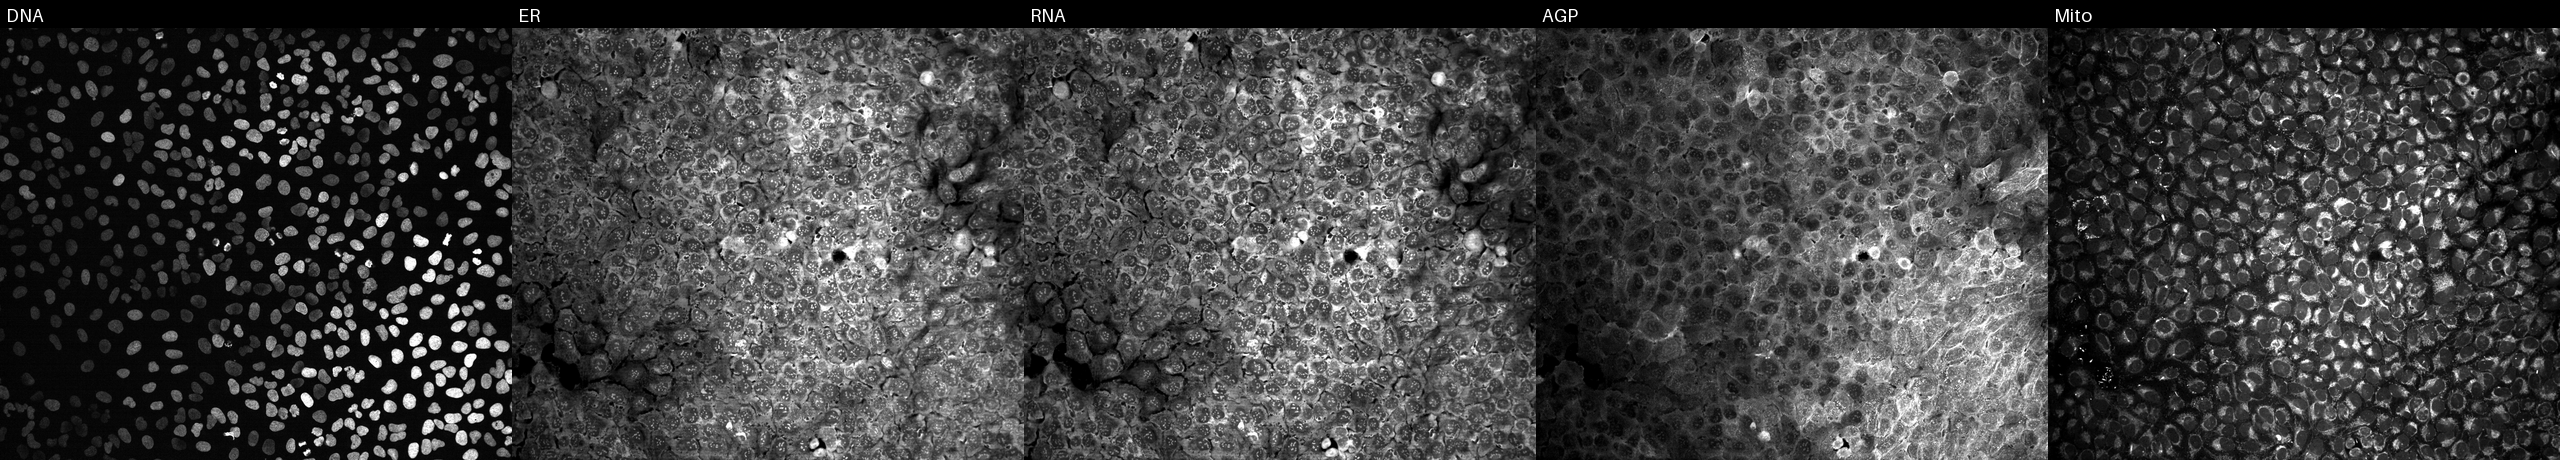
Five-channel Cell Painting image of U2OS cells treated with aloxistatin (positive-control compound). Panels show, left to right, Hoechst 33342, concanavalin A, SYTO 14, phalloidin and WGA, MitoTracker. Source 13, plate CP-CC9-R3-01, well A01.